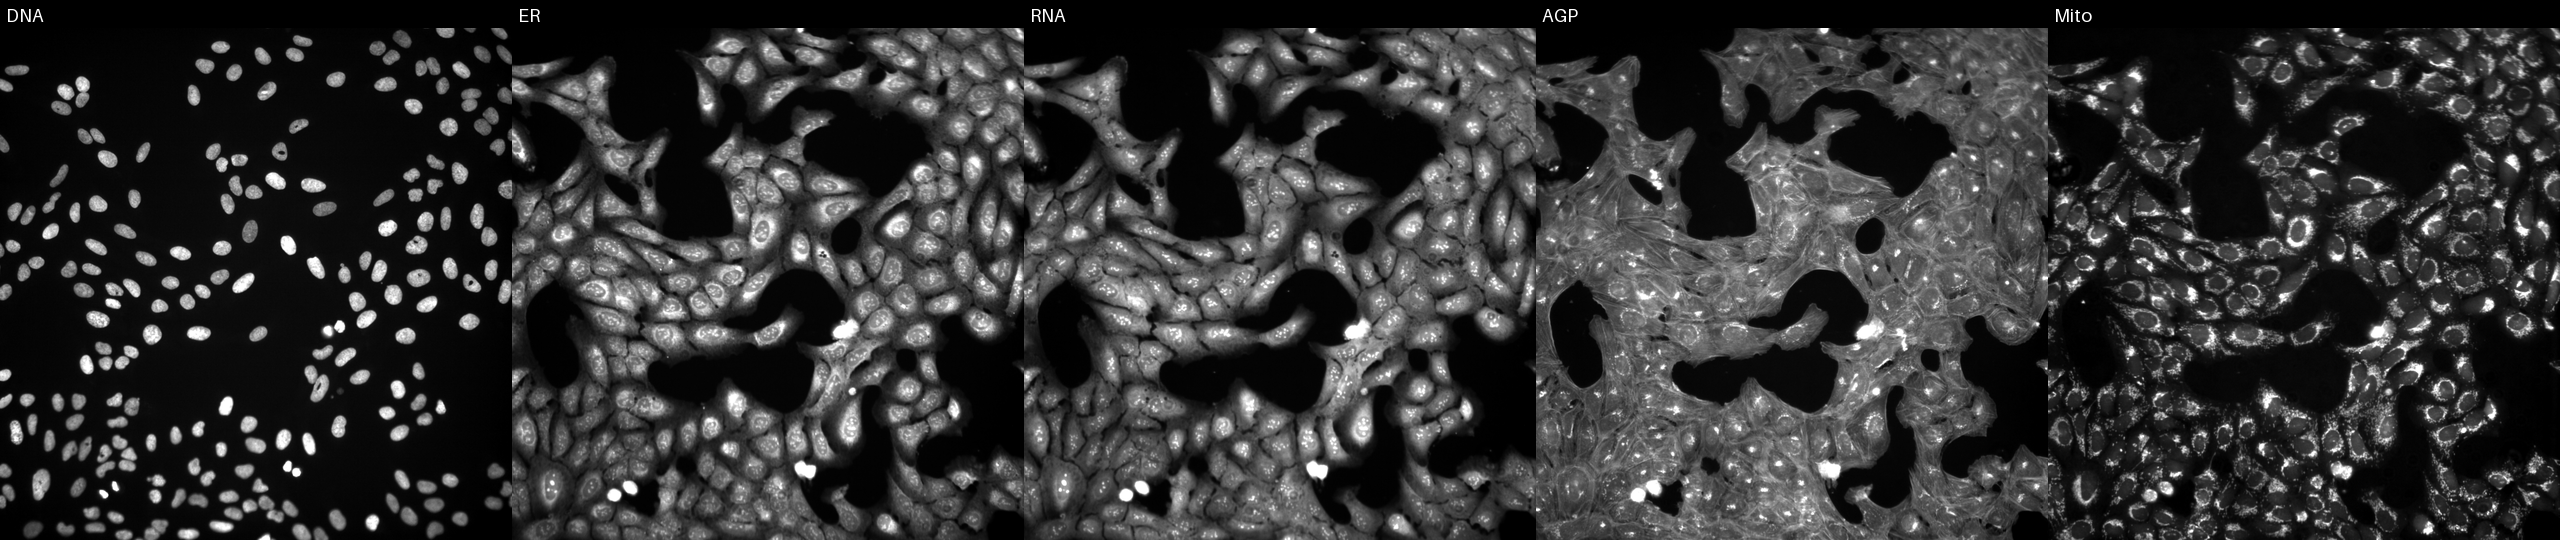
JUMP Cell Painting — TARGET2 plate. U2OS cells perturbed with a small-molecule compound (InChIKey HSUGRBWQSSZJOP-UHFFFAOYSA-N) [SMILES: COc1ccc(C2Sc3ccccc3N(CCN(C)C)C(=O)C2OC(C)=O)cc1] (JUMP id JCP2022_032357). Panels show, left to right, DNA (nuclei); ER (endoplasmic reticulum); RNA (nucleoli and cytoplasmic RNA); AGP (actin cytoskeleton, Golgi, and plasma membrane); Mito (mitochondria).